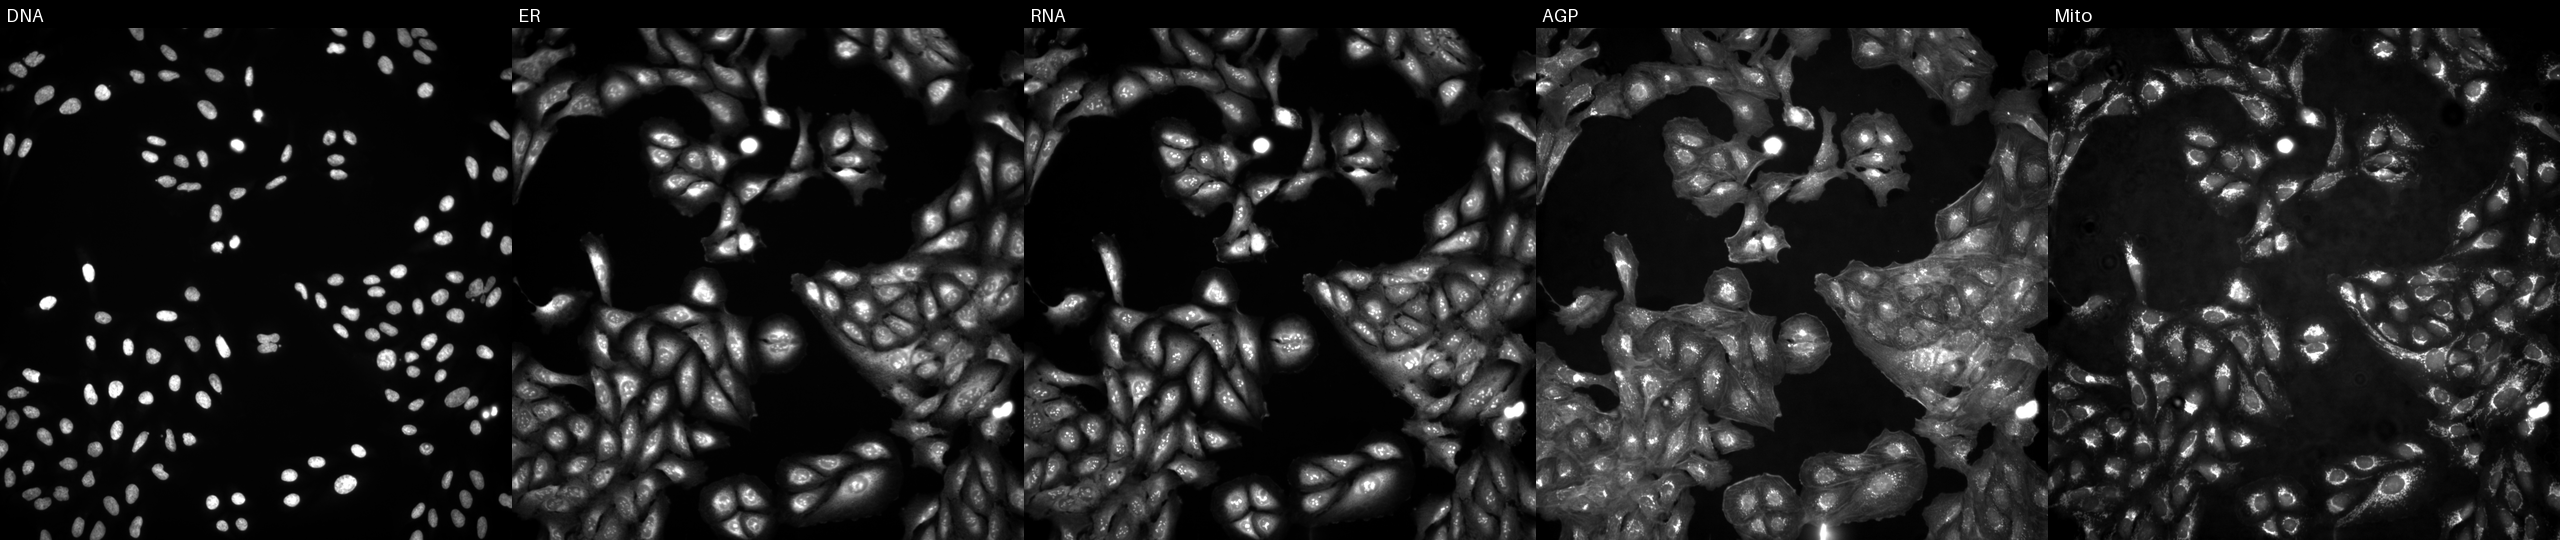
Five-channel Cell Painting image of U2OS cells untreated (empty-well control) (JUMP id JCP2022_999999). Channels (left→right): DNA, ER, RNA, AGP, and Mito.